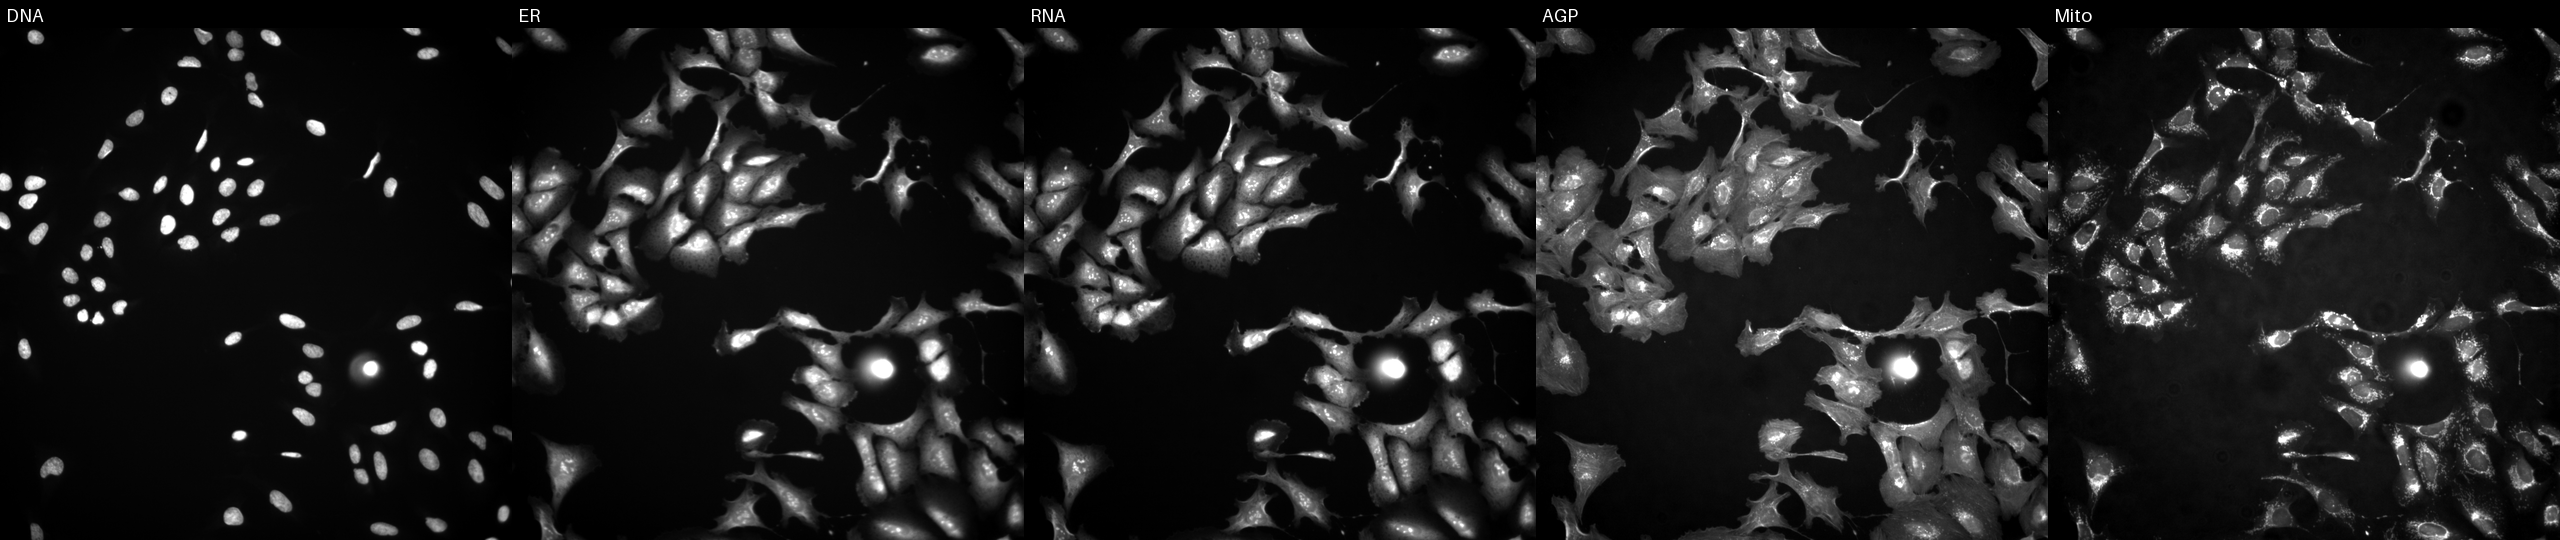
U2OS cells, Cell Painting assay, overexpressing BRD8 via ORF transduction. Panels show, left to right, DNA (nuclei); ER (endoplasmic reticulum); RNA (nucleoli and cytoplasmic RNA); AGP (actin cytoskeleton, Golgi, and plasma membrane); Mito (mitochondria). Each panel is percentile-stretched 16-bit fluorescence.